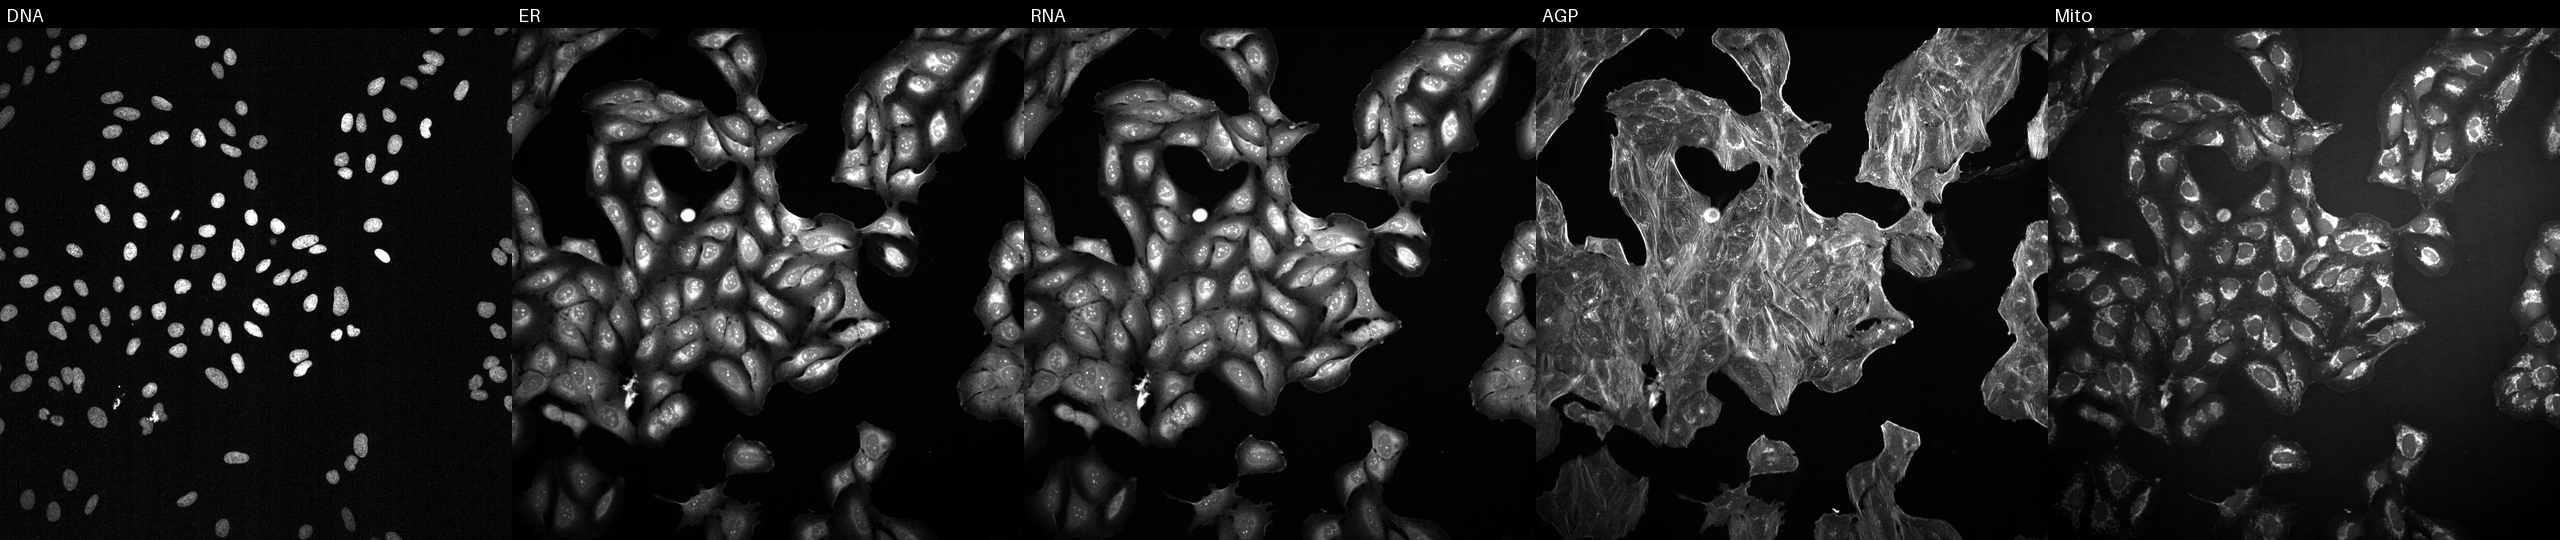
Panels show, left to right, DNA (nuclei); ER (endoplasmic reticulum); RNA (nucleoli and cytoplasmic RNA); AGP (actin cytoskeleton, Golgi, and plasma membrane); Mito (mitochondria). U2OS osteosarcoma cells treated with a small-molecule compound (InChIKey OQQVFCKUDYMWGV-UHFFFAOYSA-N) [SMILES: OCc1ccc(-c2nn(Cc3ccccc3)c3ccccc23)o1]. Cell Painting assay, JUMP-CP dataset. Source 2, plate 1053599503, well M14.